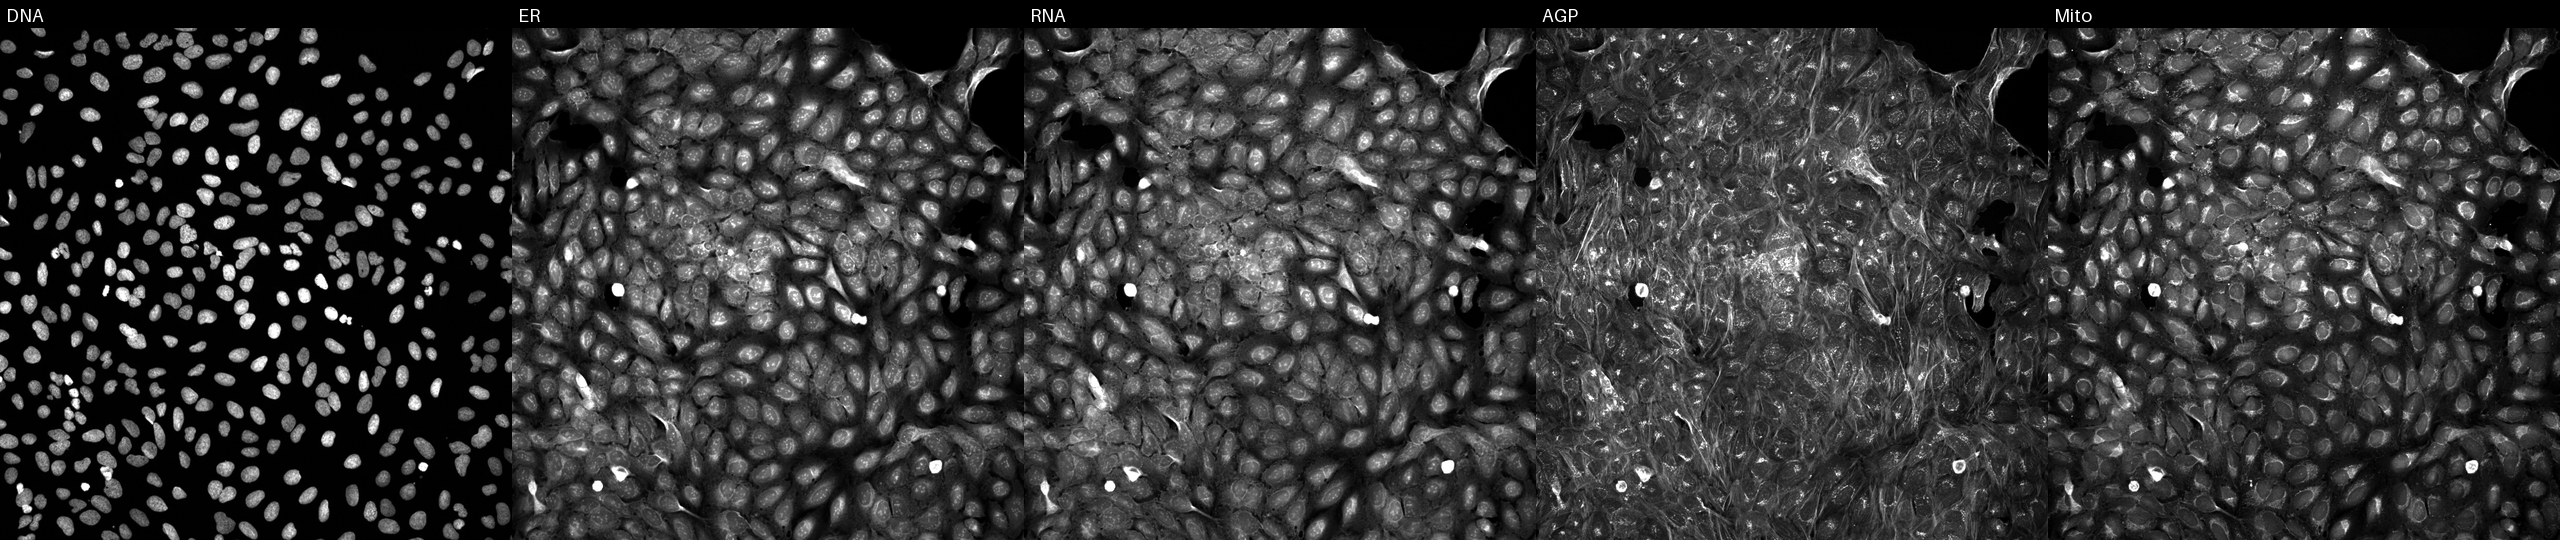
High-content fluorescence microscopy (Cell Painting). Cell line: U2OS. Perturbation: treated with a small-molecule compound. Panels show, left to right, DNA, ER, RNA, AGP, and Mito.